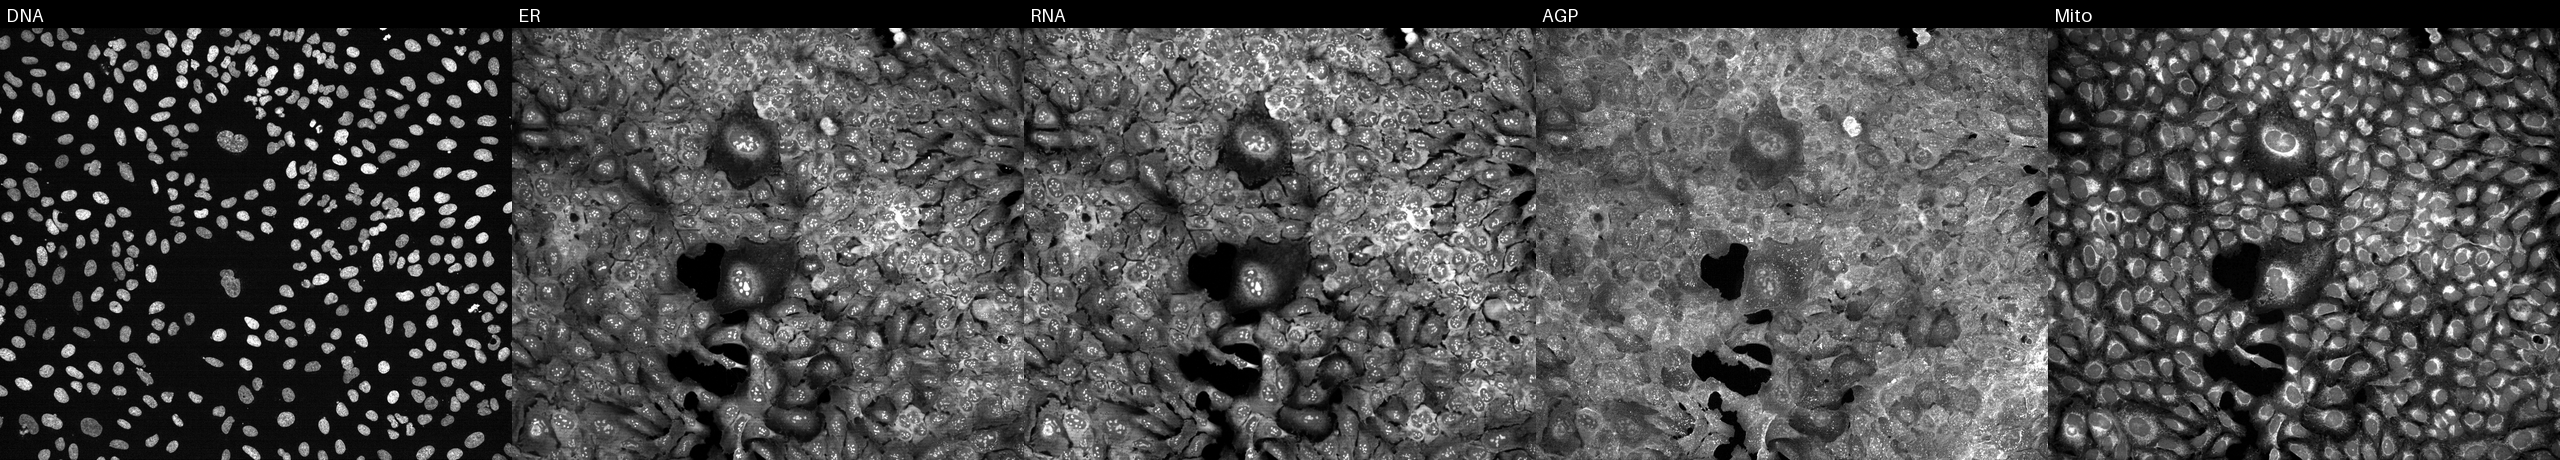
Five-channel Cell Painting image of U2OS cells CRISPR-edited to disrupt CP. The five panels, left to right, show DNA, ER, RNA, AGP, and Mito.